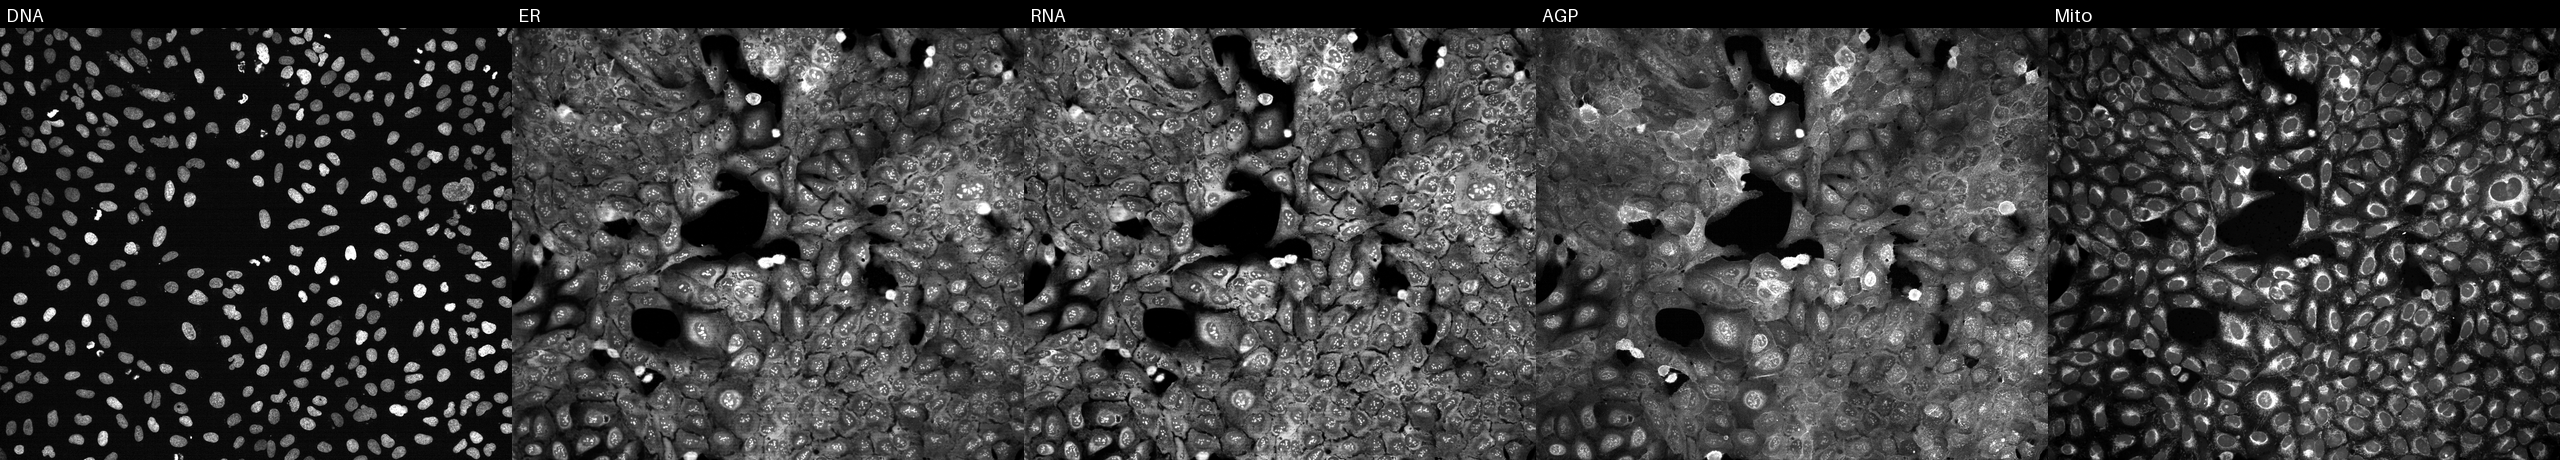
Five-channel Cell Painting image of U2OS cells with TIPARP knocked out by CRISPR. The five panels, left to right, show Hoechst 33342, concanavalin A, SYTO 14, phalloidin and WGA, MitoTracker.